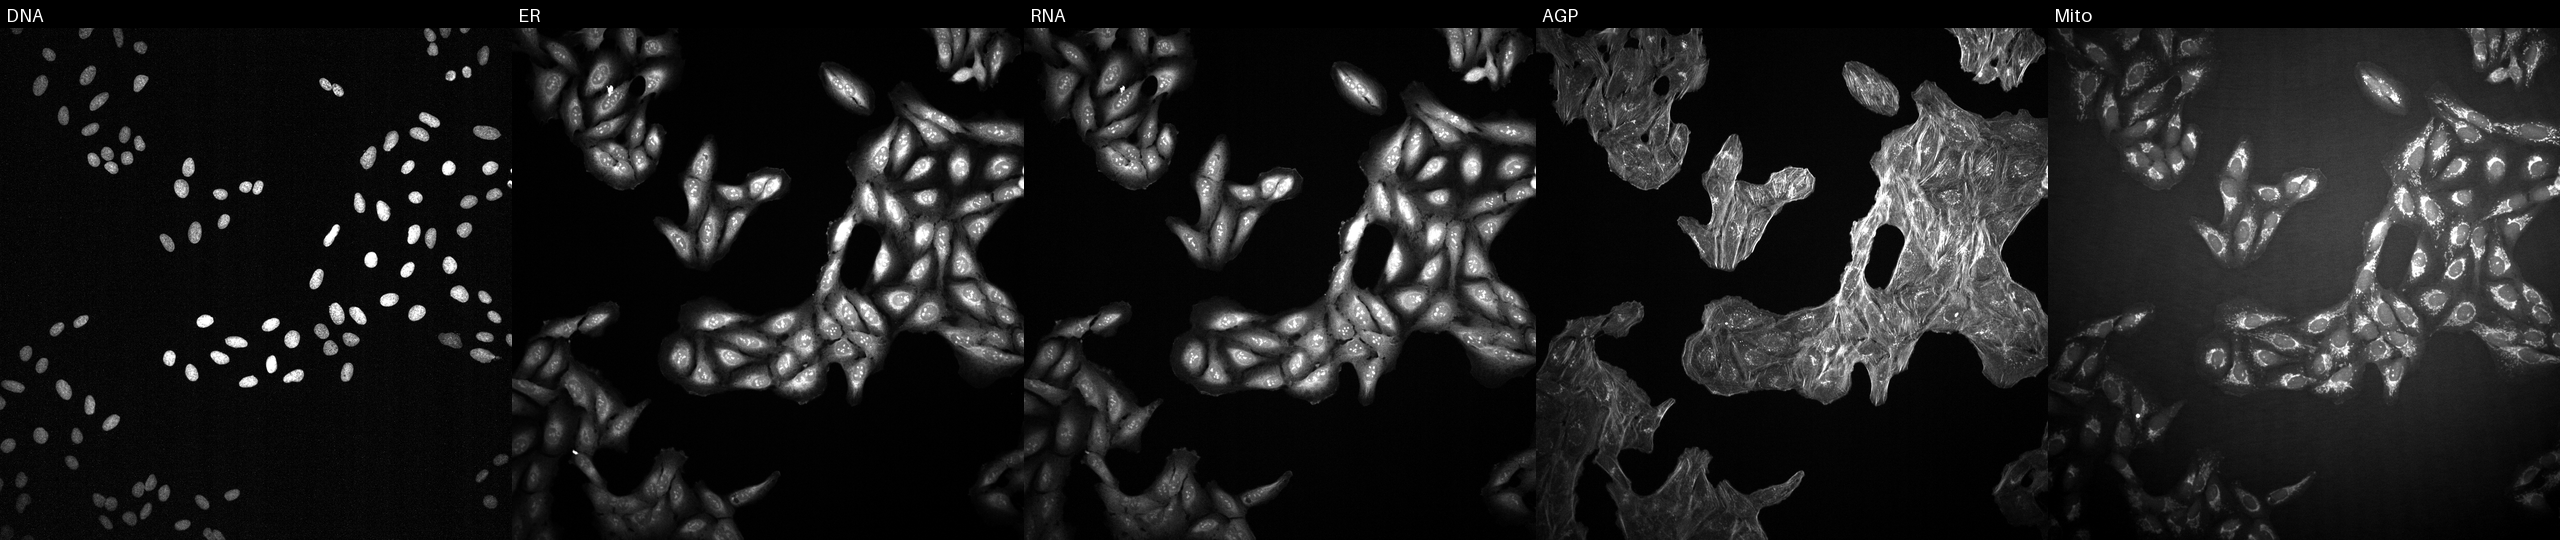
Five-channel Cell Painting image of U2OS cells exposed to a small-molecule compound (InChIKey RNSLRQNDXRSASX-UHFFFAOYSA-N). The five panels, left to right, show Hoechst 33342, concanavalin A, SYTO 14, phalloidin and WGA, MitoTracker.